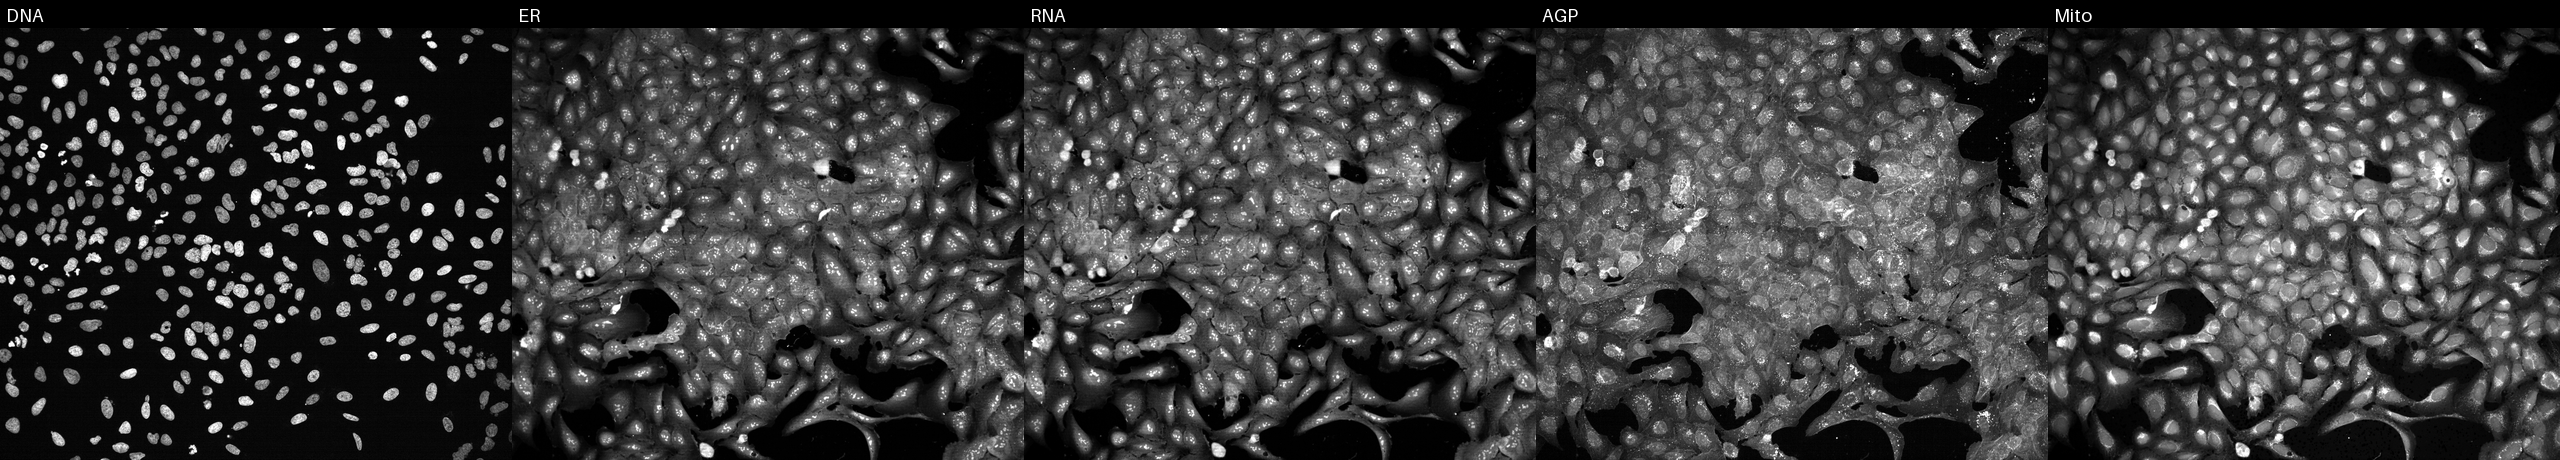
High-content fluorescence microscopy (Cell Painting). Cell line: U2OS. Perturbation: CRISPR-edited to disrupt LCT (JUMP id JCP2022_803794). Panels show, left to right, DNA, ER, RNA, AGP, and Mito.